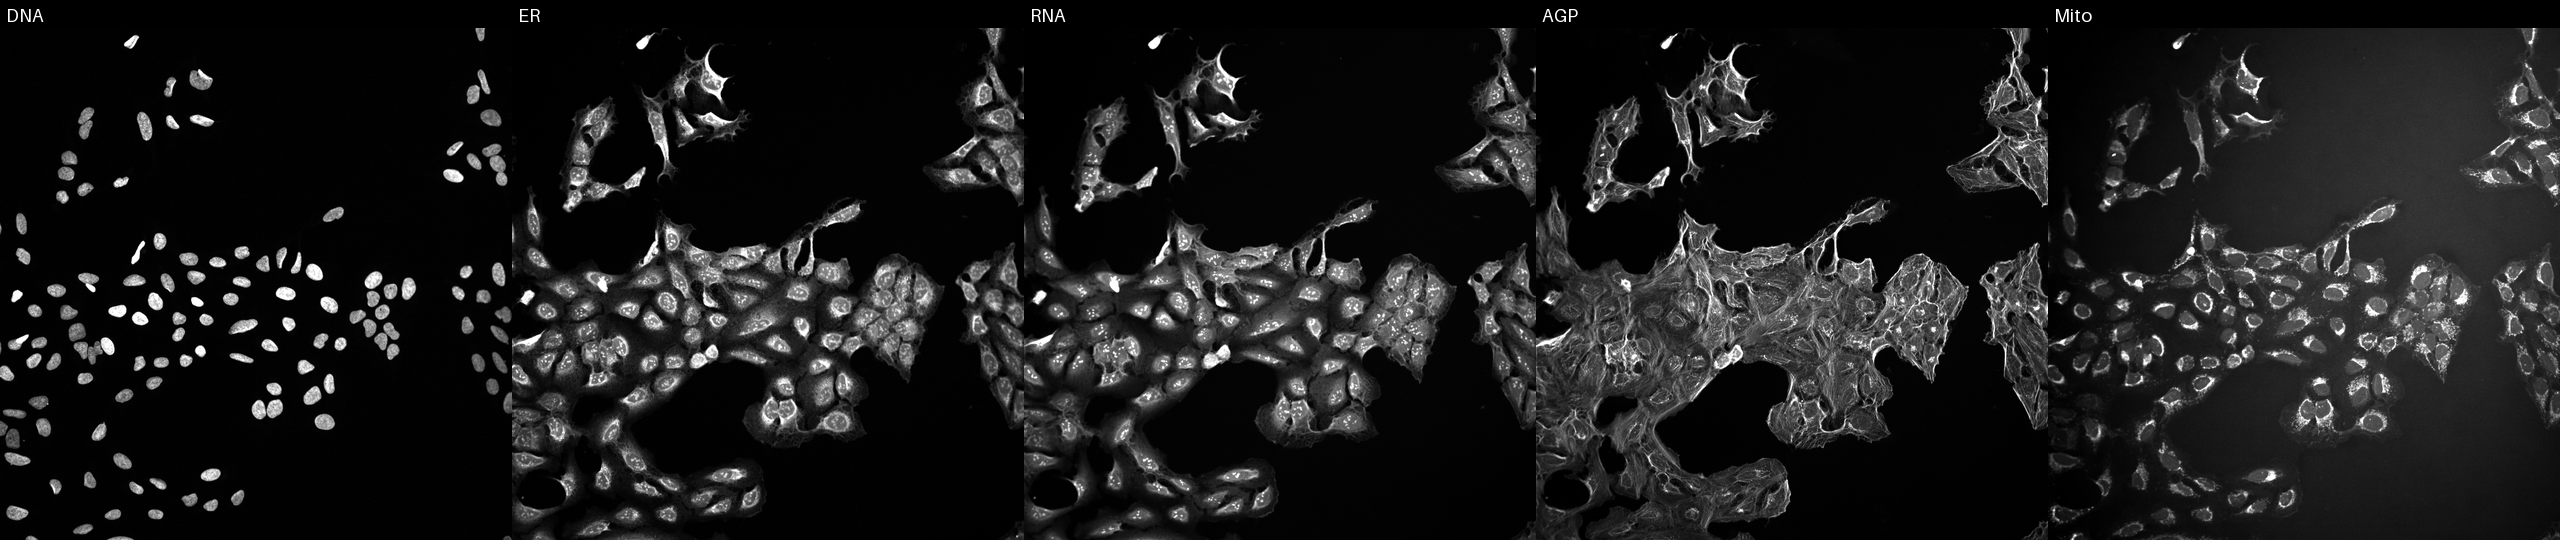
JUMP Cell Painting — TARGET2 plate. U2OS cells treated with a small-molecule compound (InChIKey LXANPKRCLVQAOG-UHFFFAOYSA-N) (JUMP id JCP2022_052259). From left to right: DNA (nuclei); ER (endoplasmic reticulum); RNA (nucleoli and cytoplasmic RNA); AGP (actin cytoskeleton, Golgi, and plasma membrane); Mito (mitochondria).